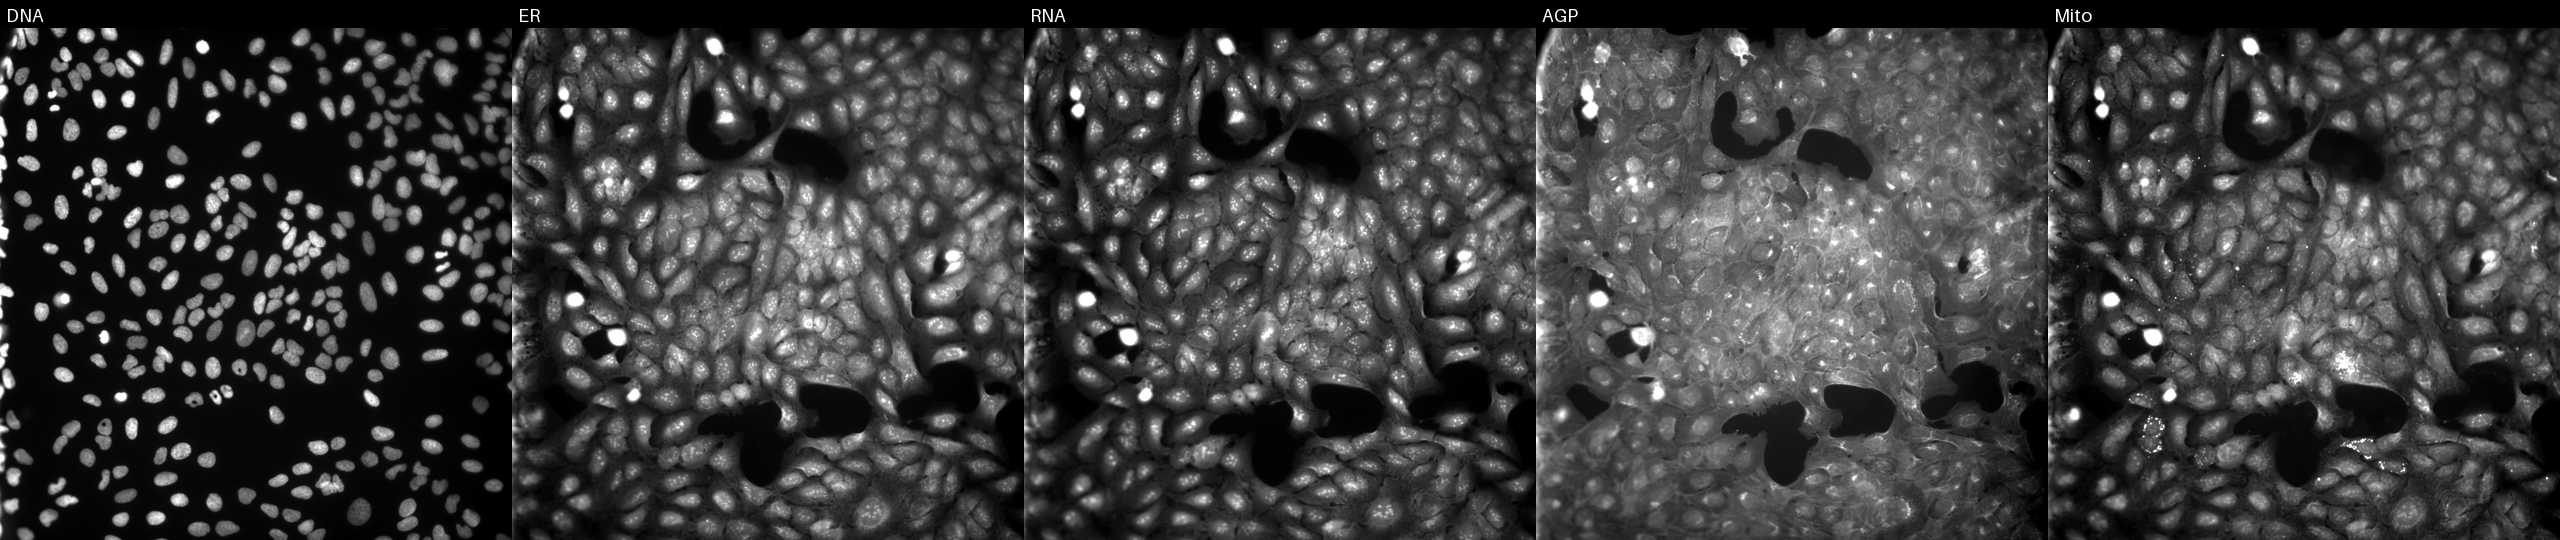
High-content fluorescence microscopy (Cell Painting). Cell line: U2OS. Perturbation: perturbed with a small-molecule compound (JUMP id JCP2022_111893). Channels (left→right): DNA, ER, RNA, AGP, and Mito. Source 9, plate GR00003381, well W05.